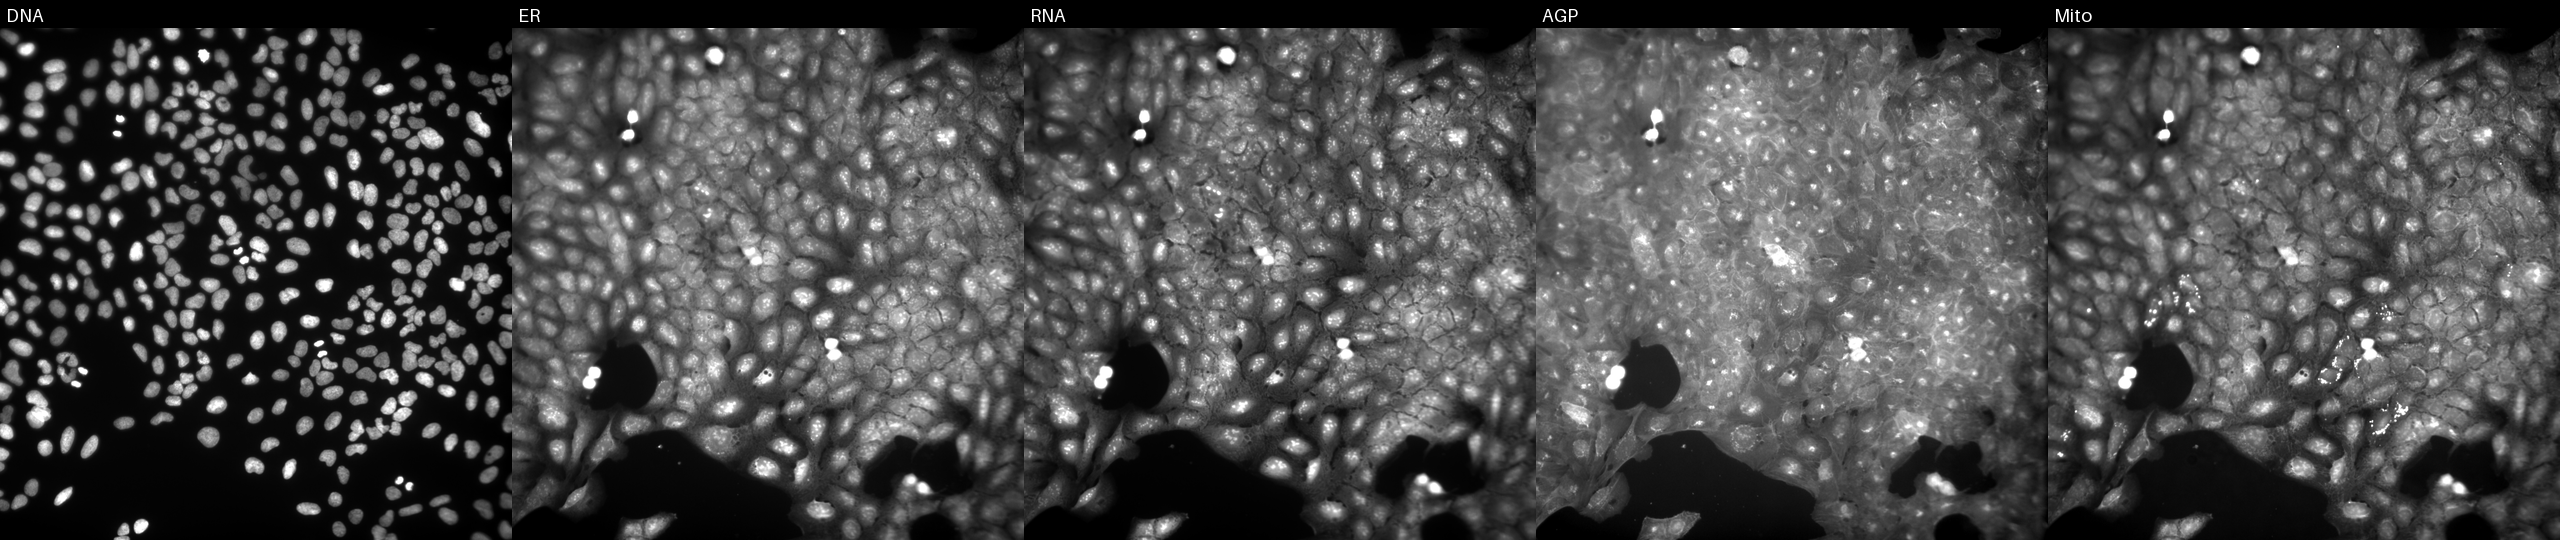
High-content fluorescence microscopy (Cell Painting). Cell line: U2OS. Perturbation: perturbed with a small-molecule compound (InChIKey JUZQPSVJSMGWFG-UHFFFAOYSA-N). Channels (left→right): Hoechst 33342, concanavalin A, SYTO 14, phalloidin and WGA, MitoTracker. Source 9, plate GR00003382, well W45.